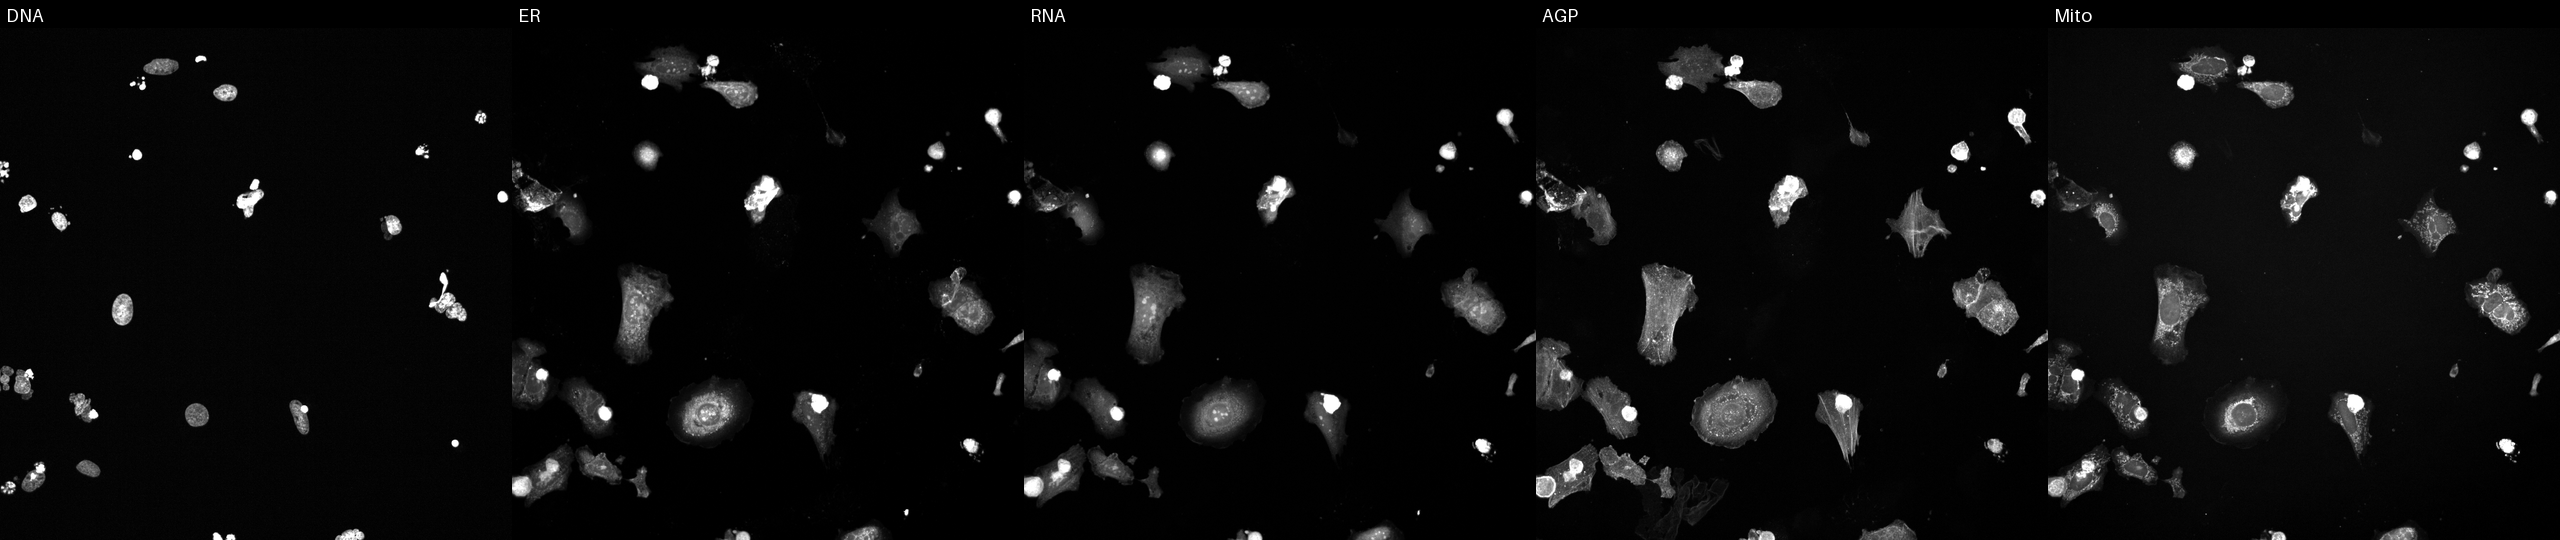
U2OS cells, Cell Painting assay, perturbed with a small-molecule compound (InChIKey MTJHLONVHHPNSI-UHFFFAOYSA-N). Panels show, left to right, DNA, ER, RNA, AGP, and Mito. Each panel is percentile-stretched 16-bit fluorescence. Source 6, plate 110000294901, well F10.